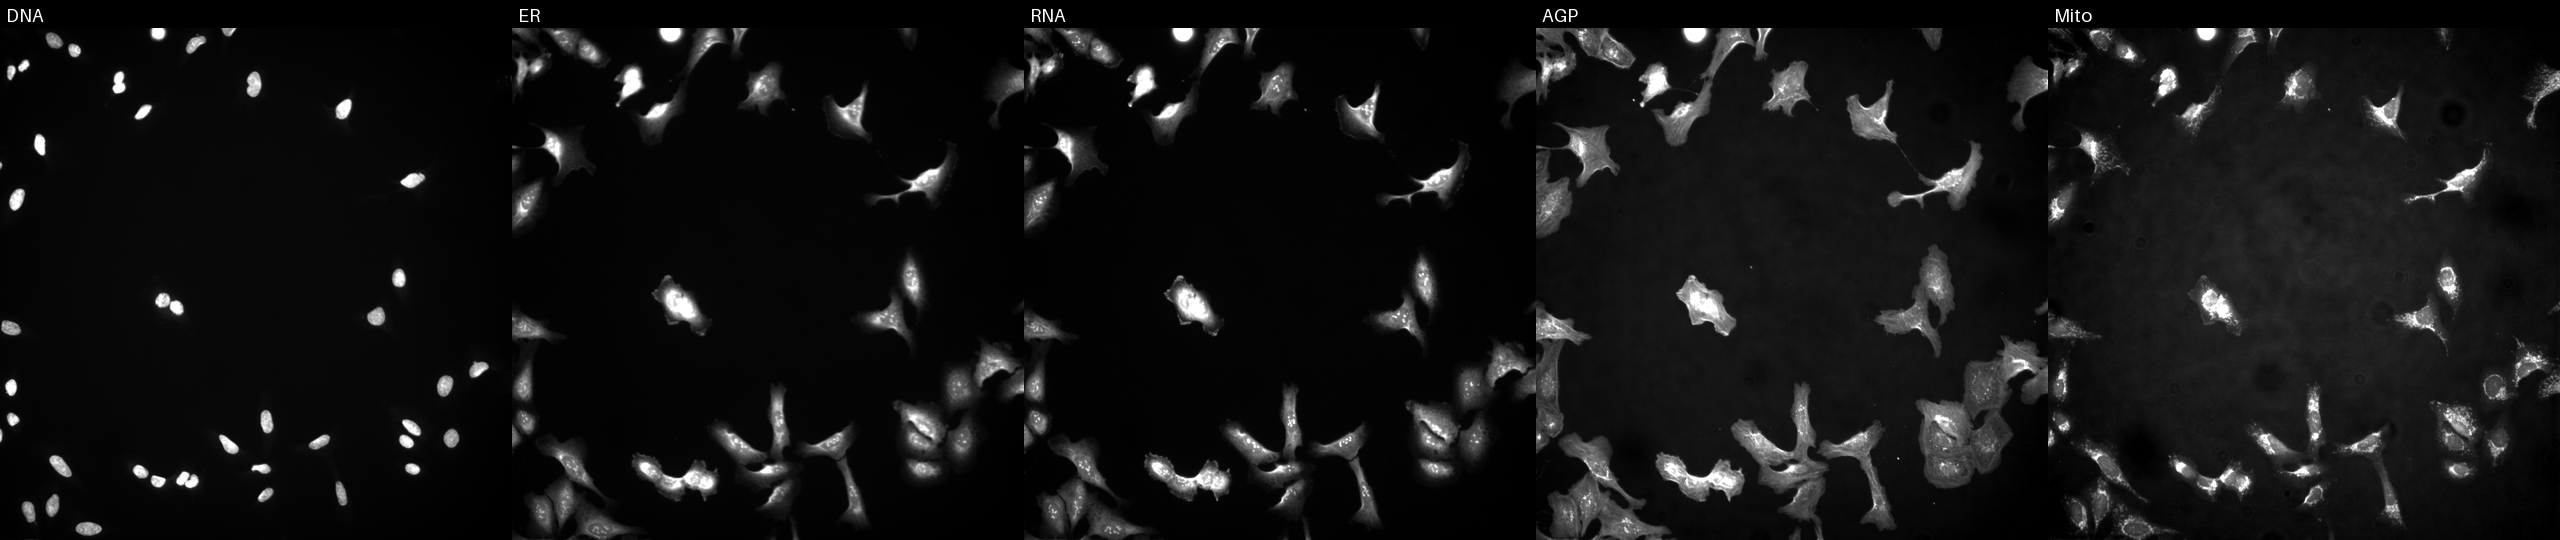
This image strip shows the five Cell Painting channels for a single field of U2OS cells transduced with an ORF construct for CCDC59 (JUMP id JCP2022_902880). The five panels, left to right, show DNA (nuclei); ER (endoplasmic reticulum); RNA (nucleoli and cytoplasmic RNA); AGP (actin cytoskeleton, Golgi, and plasma membrane); Mito (mitochondria).